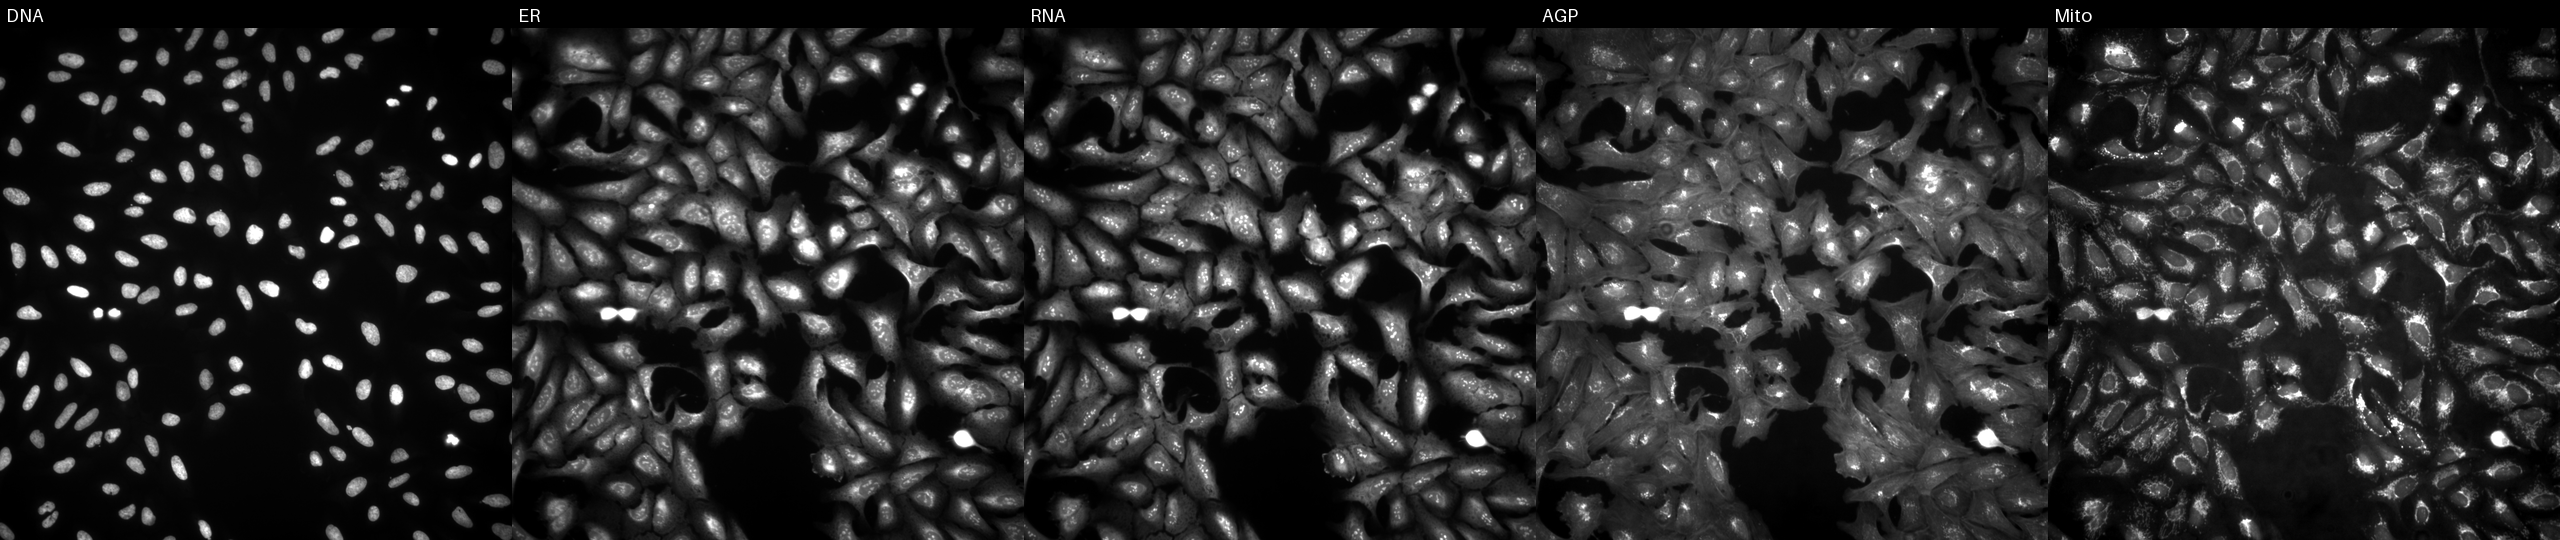
High-content fluorescence microscopy (Cell Painting). Cell line: U2OS. Perturbation: overexpressing RNU2-1 via ORF transduction. Channels (left→right): Hoechst 33342, concanavalin A, SYTO 14, phalloidin and WGA, MitoTracker. Source 4, plate BR00123509, well D05.